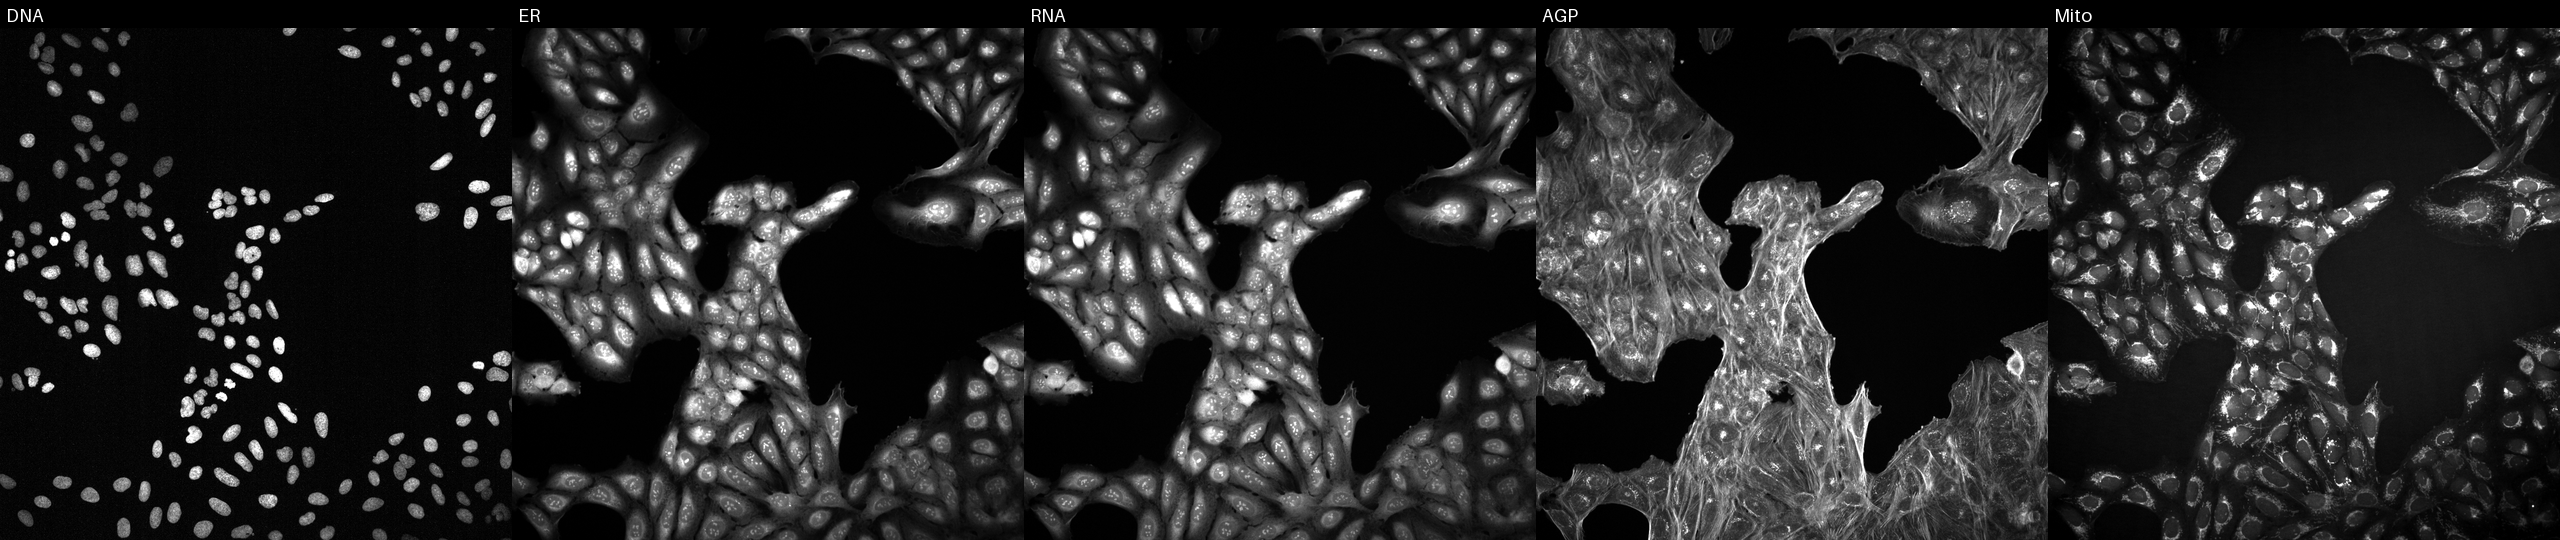
Five-channel Cell Painting image of U2OS cells exposed to DMSO alone as a negative control. The five panels, left to right, show DNA (nuclei); ER (endoplasmic reticulum); RNA (nucleoli and cytoplasmic RNA); AGP (actin cytoskeleton, Golgi, and plasma membrane); Mito (mitochondria).